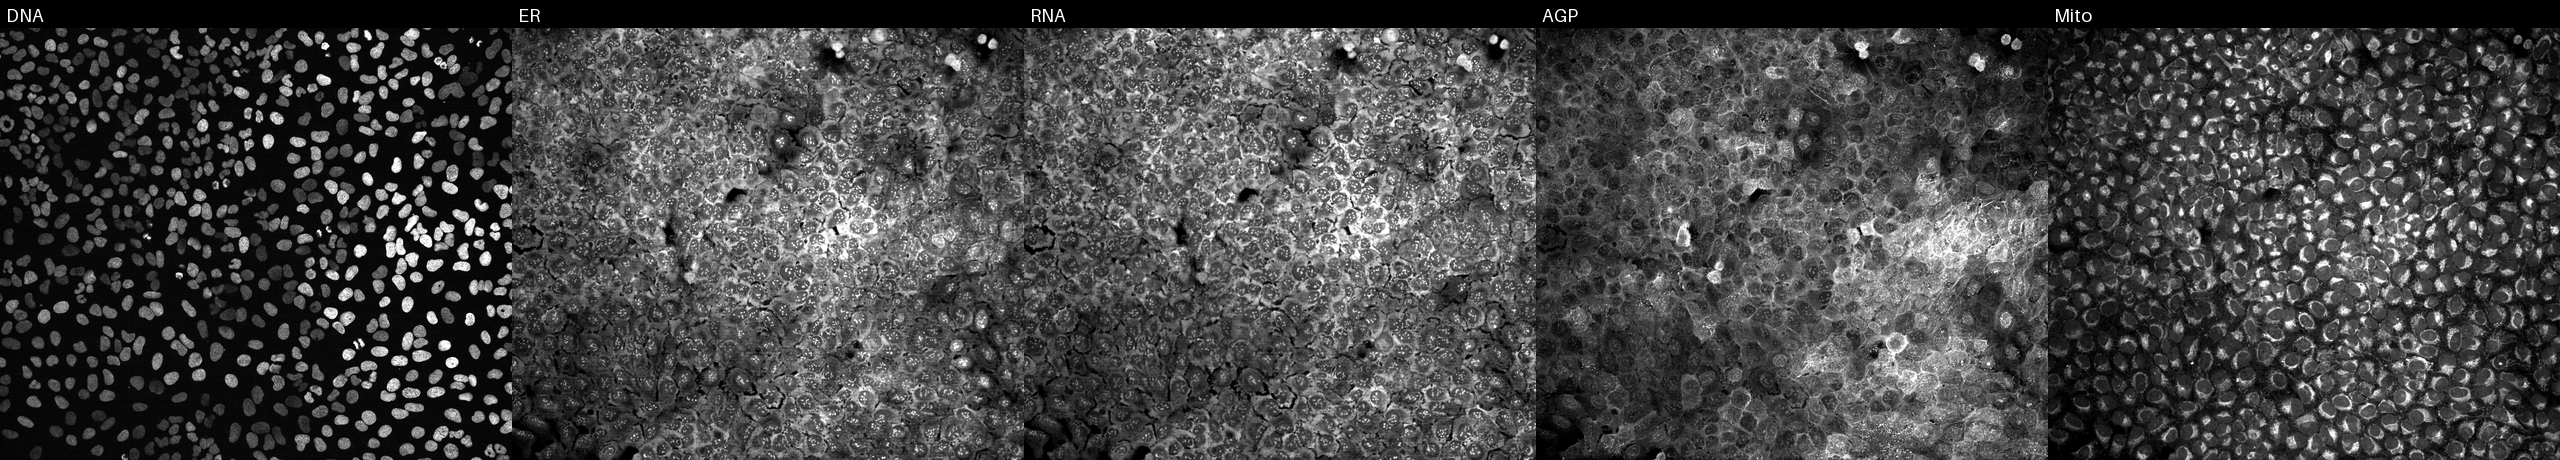
JUMP Cell Painting — CRISPR plate. U2OS cells exposed to DMSO alone as a negative control (JUMP id JCP2022_033924). From left to right: DNA (nuclei); ER (endoplasmic reticulum); RNA (nucleoli and cytoplasmic RNA); AGP (actin cytoskeleton, Golgi, and plasma membrane); Mito (mitochondria).